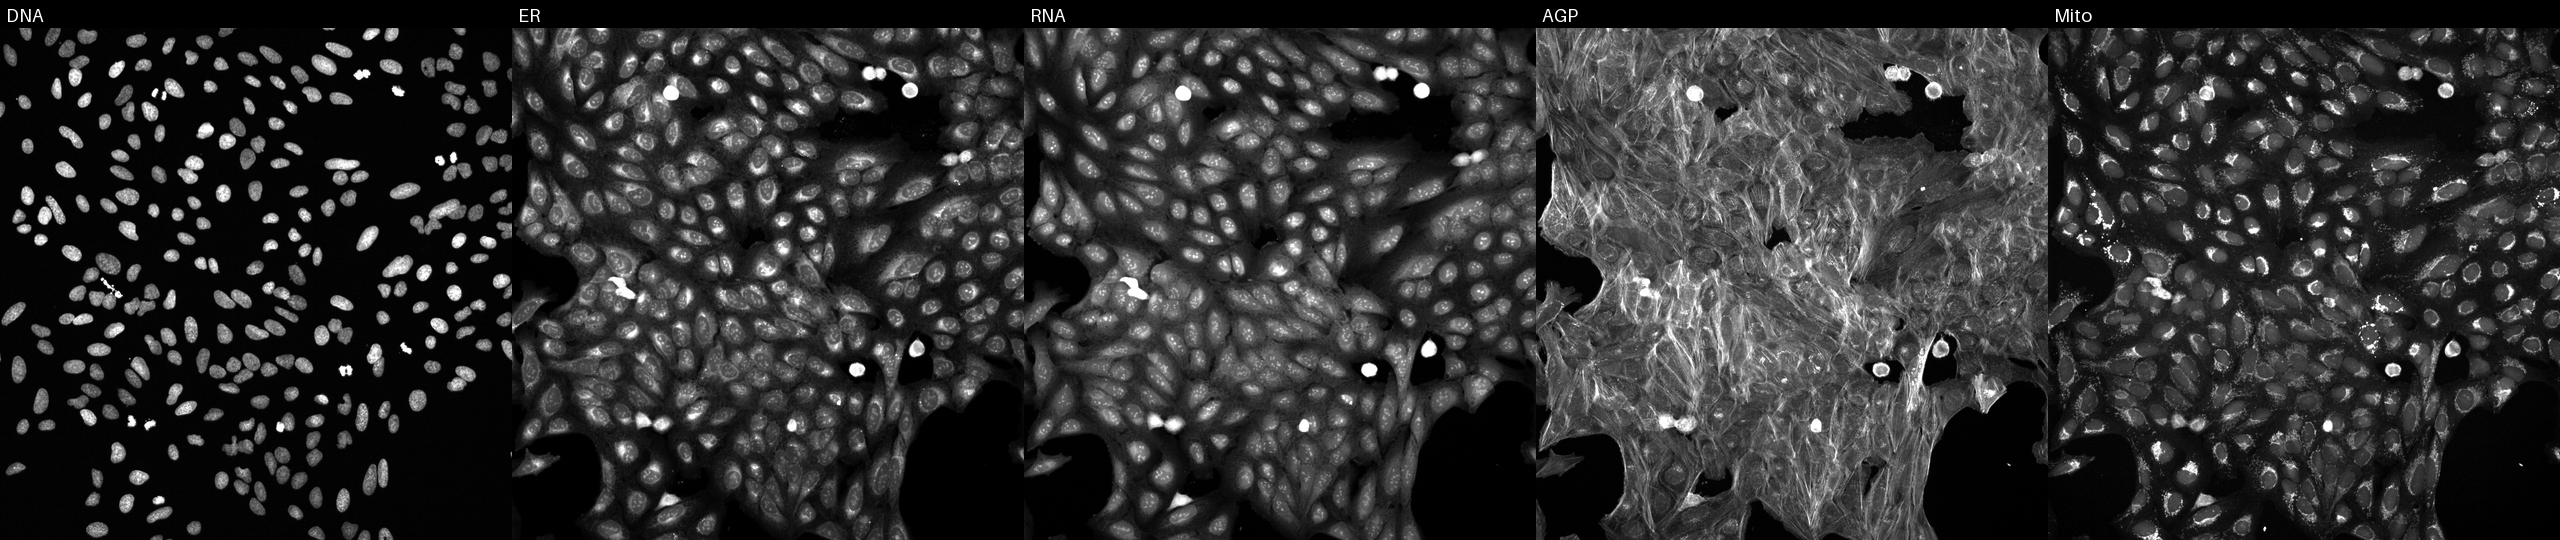
Five-channel Cell Painting image of U2OS cells exposed to a small-molecule compound (InChIKey FNAJKULWQKOECC-UHFFFAOYSA-N) (JUMP id JCP2022_021691). The five panels, left to right, show DNA, ER, RNA, AGP, and Mito. Source 6, plate 110000293083, well P15.